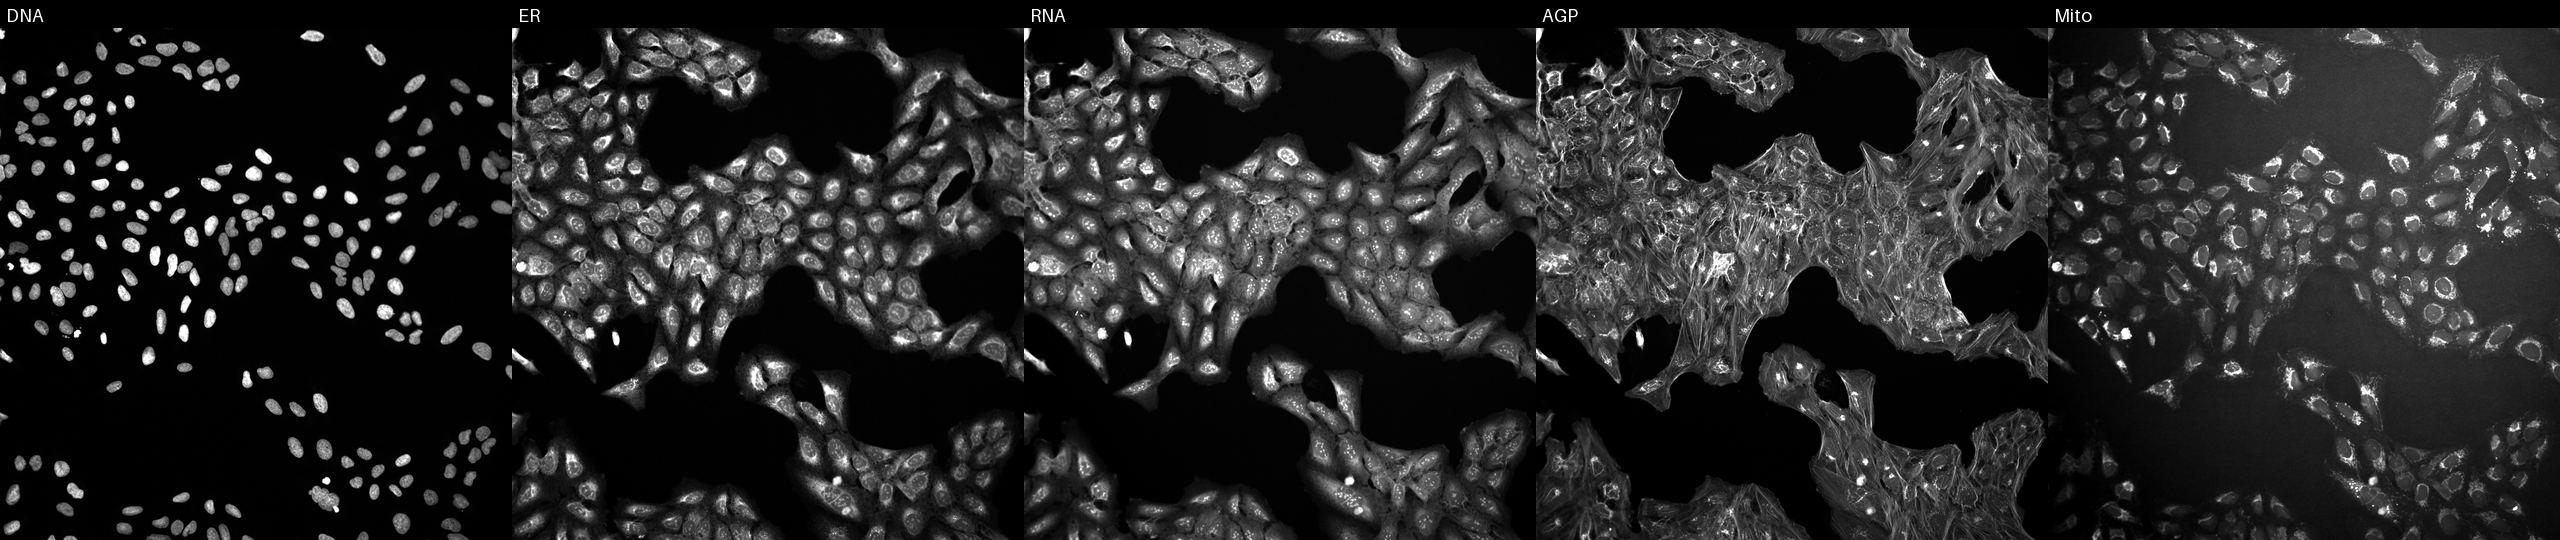
The five panels, left to right, show Hoechst 33342, concanavalin A, SYTO 14, phalloidin and WGA, MitoTracker. U2OS osteosarcoma cells treated with a small-molecule compound (InChIKey PHVQUXJBNXIXIU-UHFFFAOYSA-N). Cell Painting assay, JUMP-CP dataset.